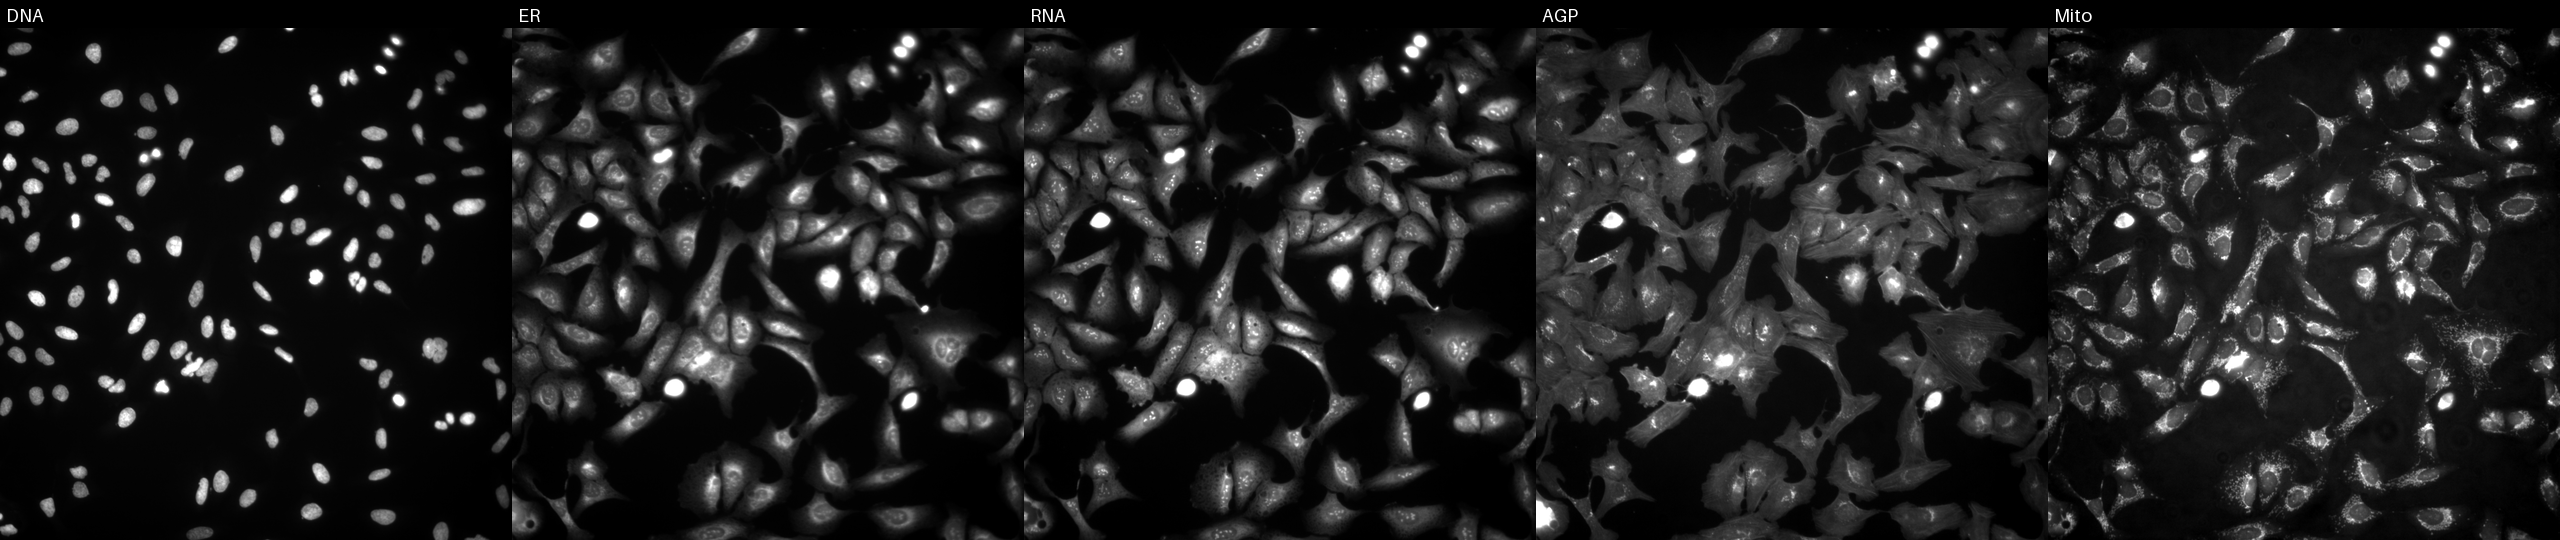
Five-channel Cell Painting image of U2OS cells overexpressing PHOSPHO1 via ORF transduction (JUMP id JCP2022_904787). Channels (left→right): DNA (nuclei); ER (endoplasmic reticulum); RNA (nucleoli and cytoplasmic RNA); AGP (actin cytoskeleton, Golgi, and plasma membrane); Mito (mitochondria).